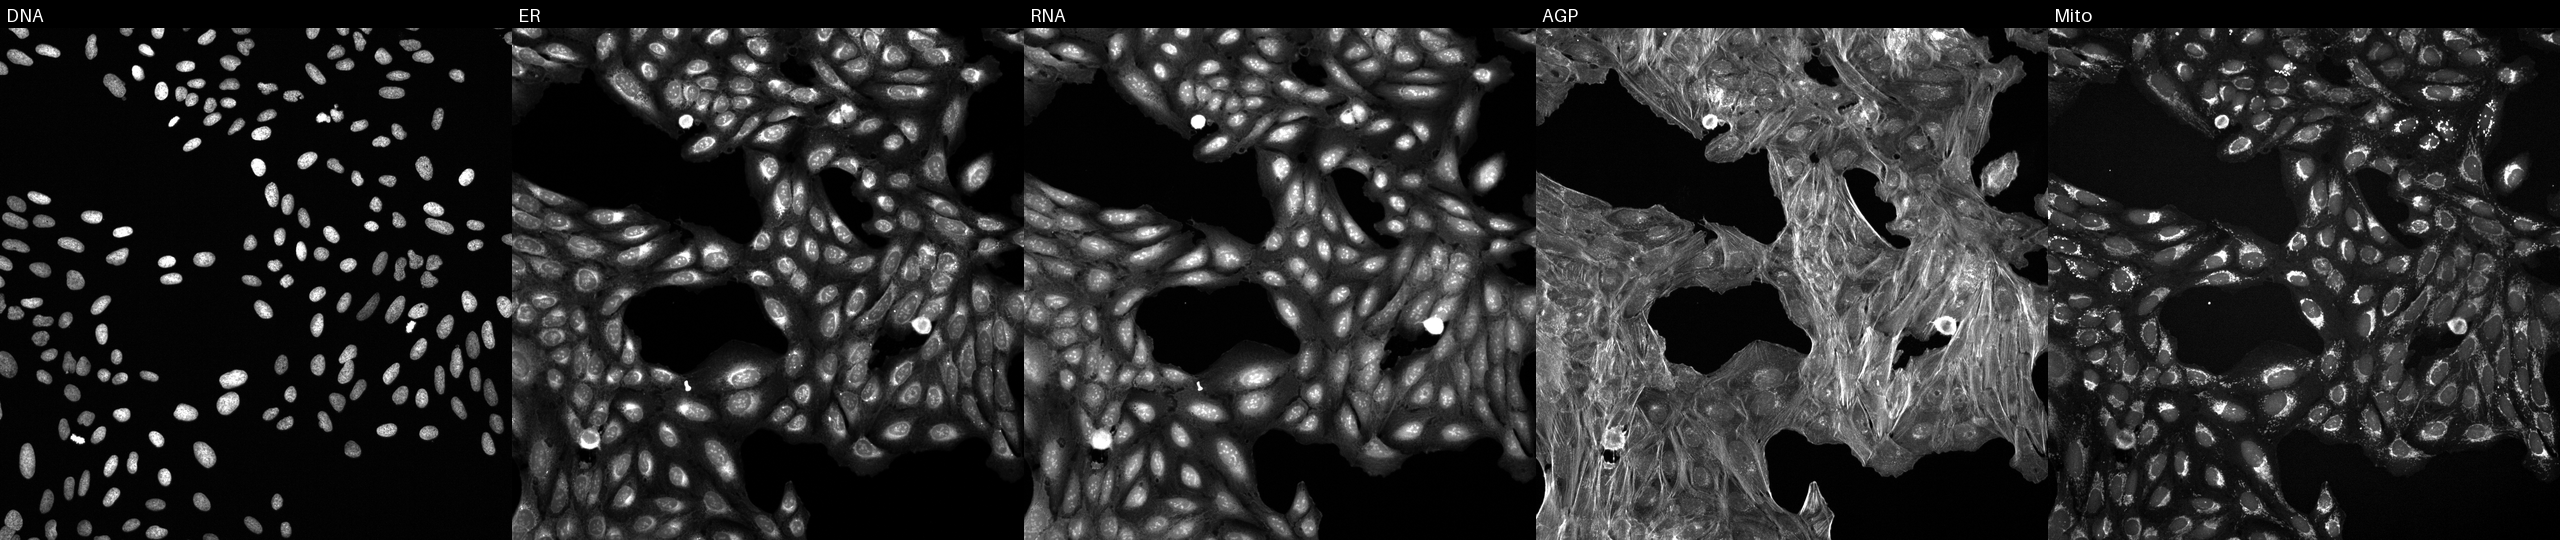
High-content fluorescence microscopy (Cell Painting). Cell line: U2OS. Perturbation: treated with a small-molecule compound (InChIKey JLQHNBMWVYOFIP-UHFFFAOYSA-N) [SMILES: O=c1cc(C(O)Nc2cc(Cl)cc(Cl)c2)n2[nH]cnc2n1]. Panels show, left to right, DNA (nuclei); ER (endoplasmic reticulum); RNA (nucleoli and cytoplasmic RNA); AGP (actin cytoskeleton, Golgi, and plasma membrane); Mito (mitochondria).